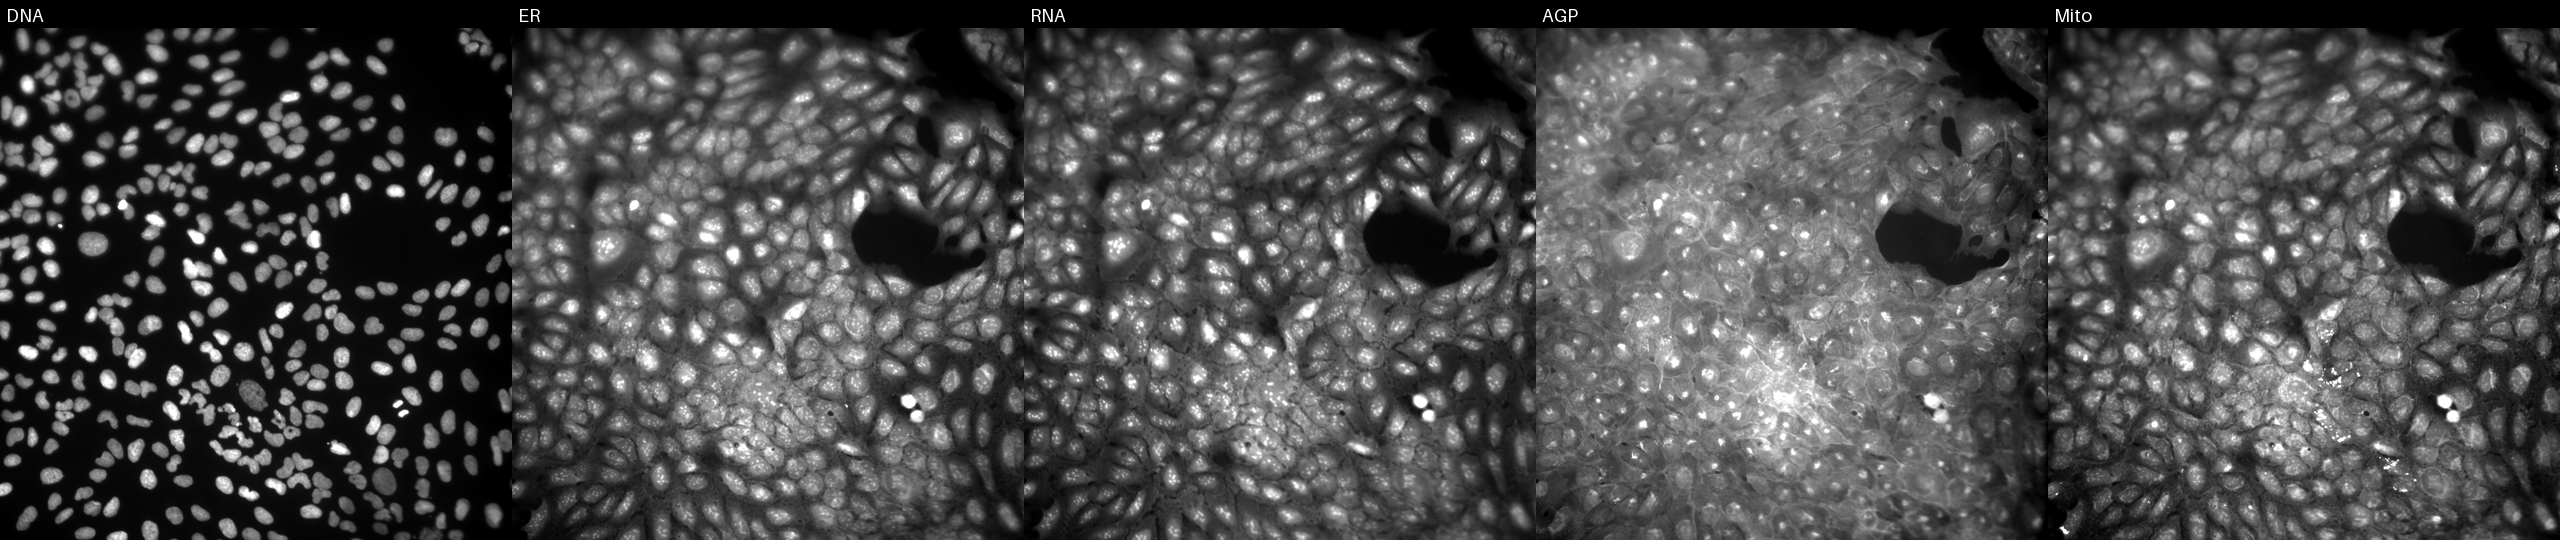
JUMP Cell Painting — COMPOUND plate. U2OS cells exposed to a small-molecule compound (InChIKey XITGWFXTPSSAOI-UHFFFAOYSA-N) [SMILES: Cn1c2ccccc2c2nnc(SCCN3CCCCC3)nc21] (JUMP id JCP2022_103913). Panels show, left to right, DNA (nuclei); ER (endoplasmic reticulum); RNA (nucleoli and cytoplasmic RNA); AGP (actin cytoskeleton, Golgi, and plasma membrane); Mito (mitochondria).